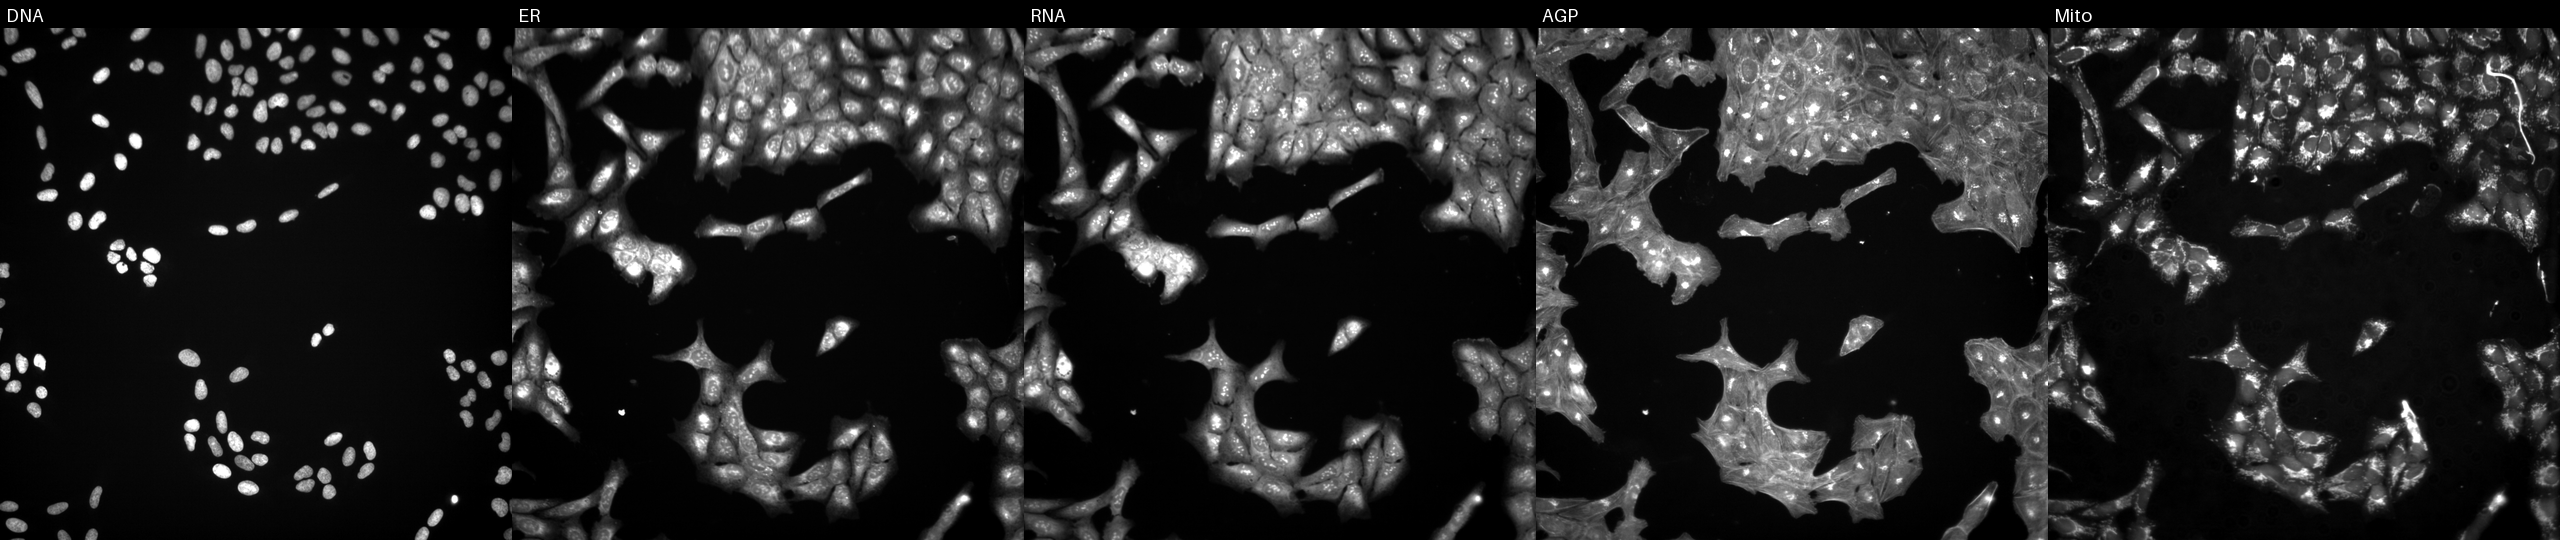
Five-channel Cell Painting image of U2OS cells exposed to a small-molecule compound [SMILES: Fc1cccc2sc(N3CCCCC3)nc12] (JUMP id JCP2022_085593). Panels show, left to right, DNA, ER, RNA, AGP, and Mito.